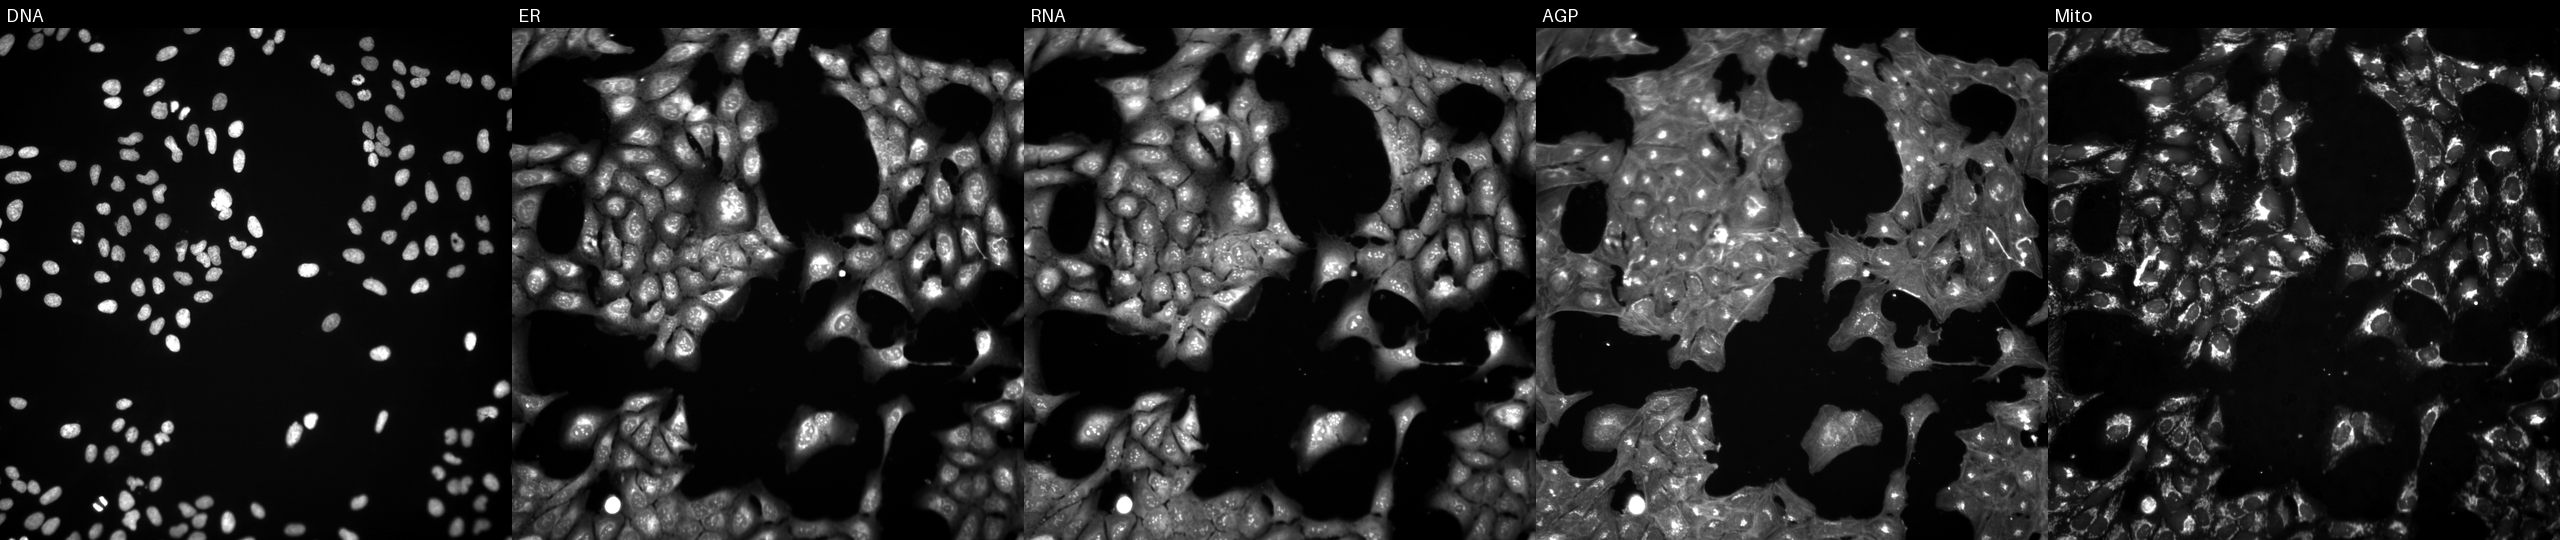
Channels (left→right): DNA, ER, RNA, AGP, and Mito. U2OS osteosarcoma cells perturbed with a small-molecule compound (InChIKey IRDNQQHZNZCUGX-UHFFFAOYSA-N) (JUMP id JCP2022_036877). Cell Painting assay, JUMP-CP dataset.